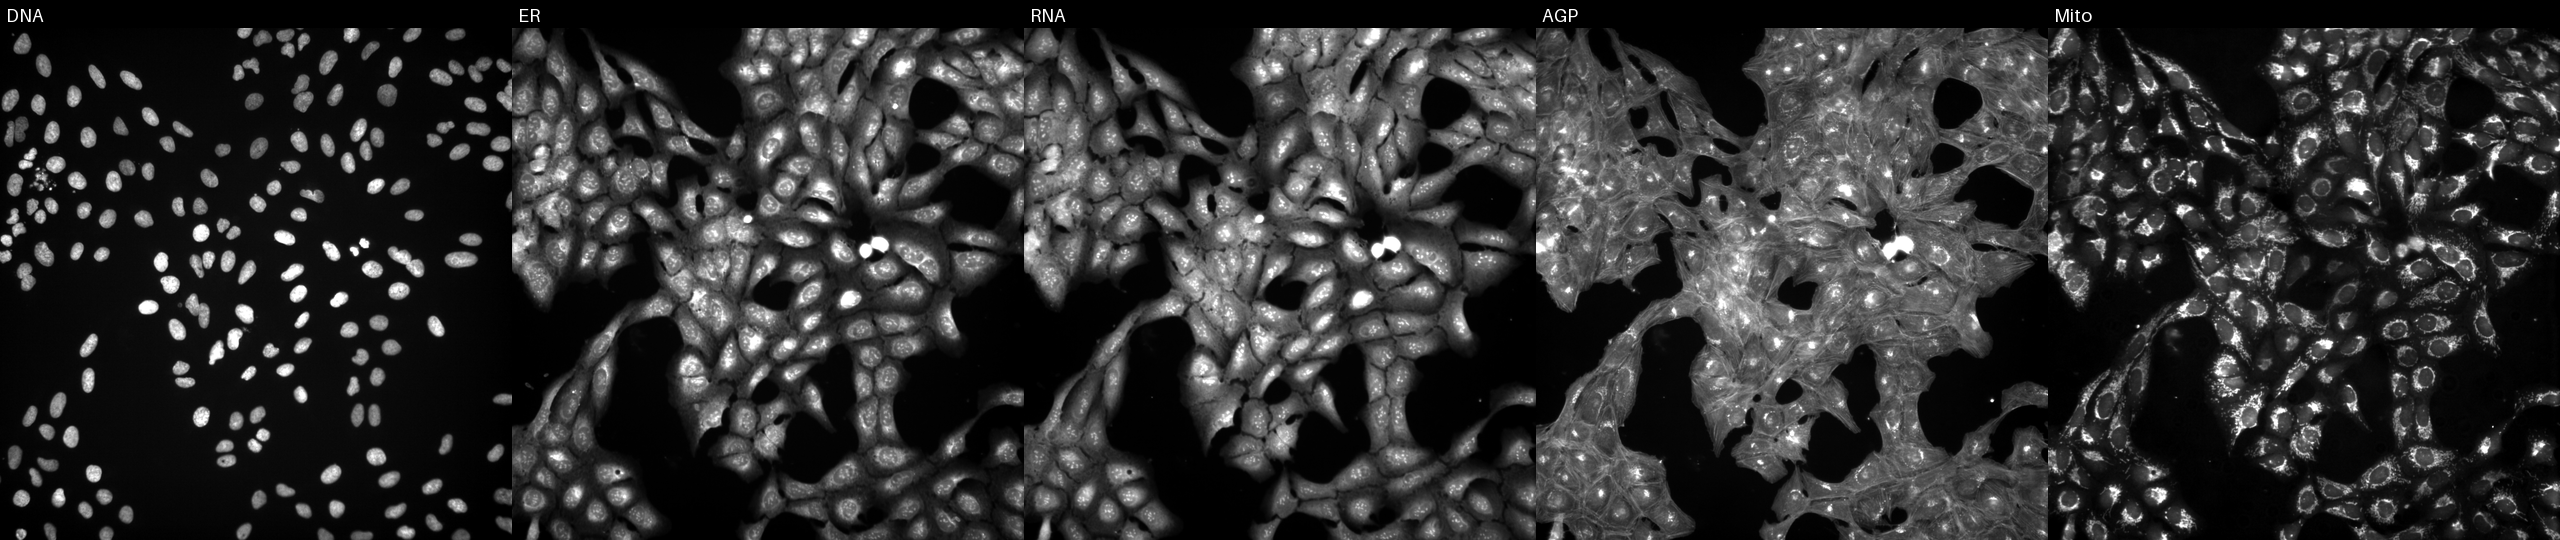
This image strip shows the five Cell Painting channels for a single field of U2OS cells exposed to a small-molecule compound (InChIKey OJLOPKGSLYJEMD-UHFFFAOYSA-N) (JUMP id JCP2022_064183). Panels show, left to right, DNA (nuclei); ER (endoplasmic reticulum); RNA (nucleoli and cytoplasmic RNA); AGP (actin cytoskeleton, Golgi, and plasma membrane); Mito (mitochondria).